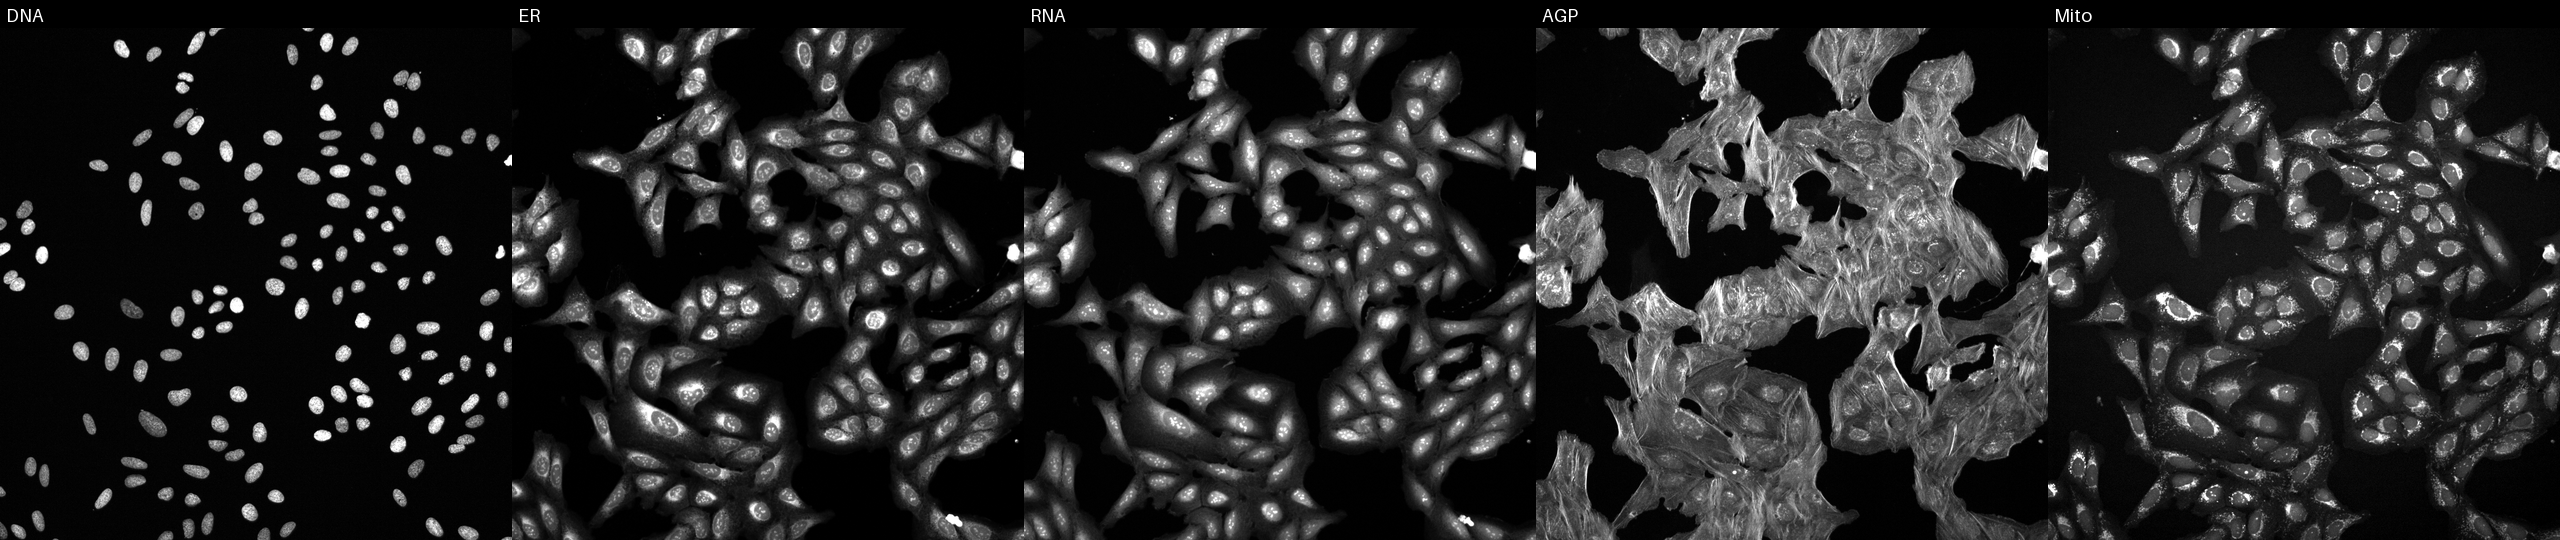
Five-channel Cell Painting image of U2OS cells exposed to a small-molecule compound (InChIKey ULZWZRDXUHFHHW-UHFFFAOYSA-N) (JUMP id JCP2022_090060). The five panels, left to right, show Hoechst 33342, concanavalin A, SYTO 14, phalloidin and WGA, MitoTracker. Source 6, plate 110000293083, well N13.